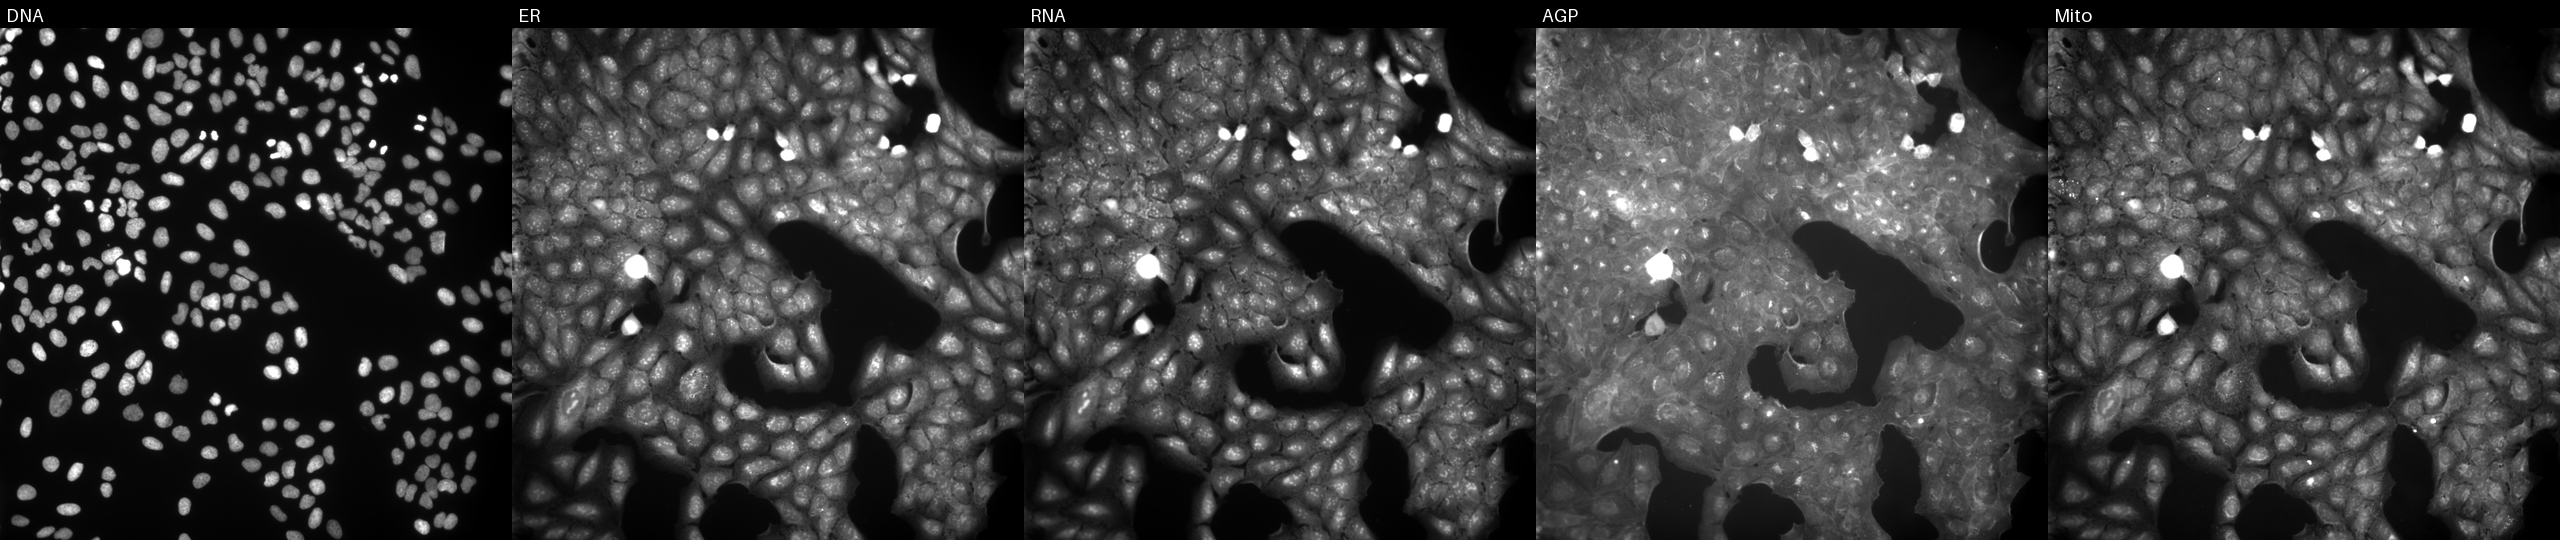
U2OS cells, Cell Painting assay, treated with a small-molecule compound (InChIKey GTDVSULTIPQKCH-UHFFFAOYSA-N) [SMILES: CCOc1ccc2c(c1)C(=NNC(=O)c1ccncc1)c1cc(OCC)ccc1-2] (JUMP id JCP2022_027605). From left to right: DNA (nuclei); ER (endoplasmic reticulum); RNA (nucleoli and cytoplasmic RNA); AGP (actin cytoskeleton, Golgi, and plasma membrane); Mito (mitochondria). Each panel is percentile-stretched 16-bit fluorescence.